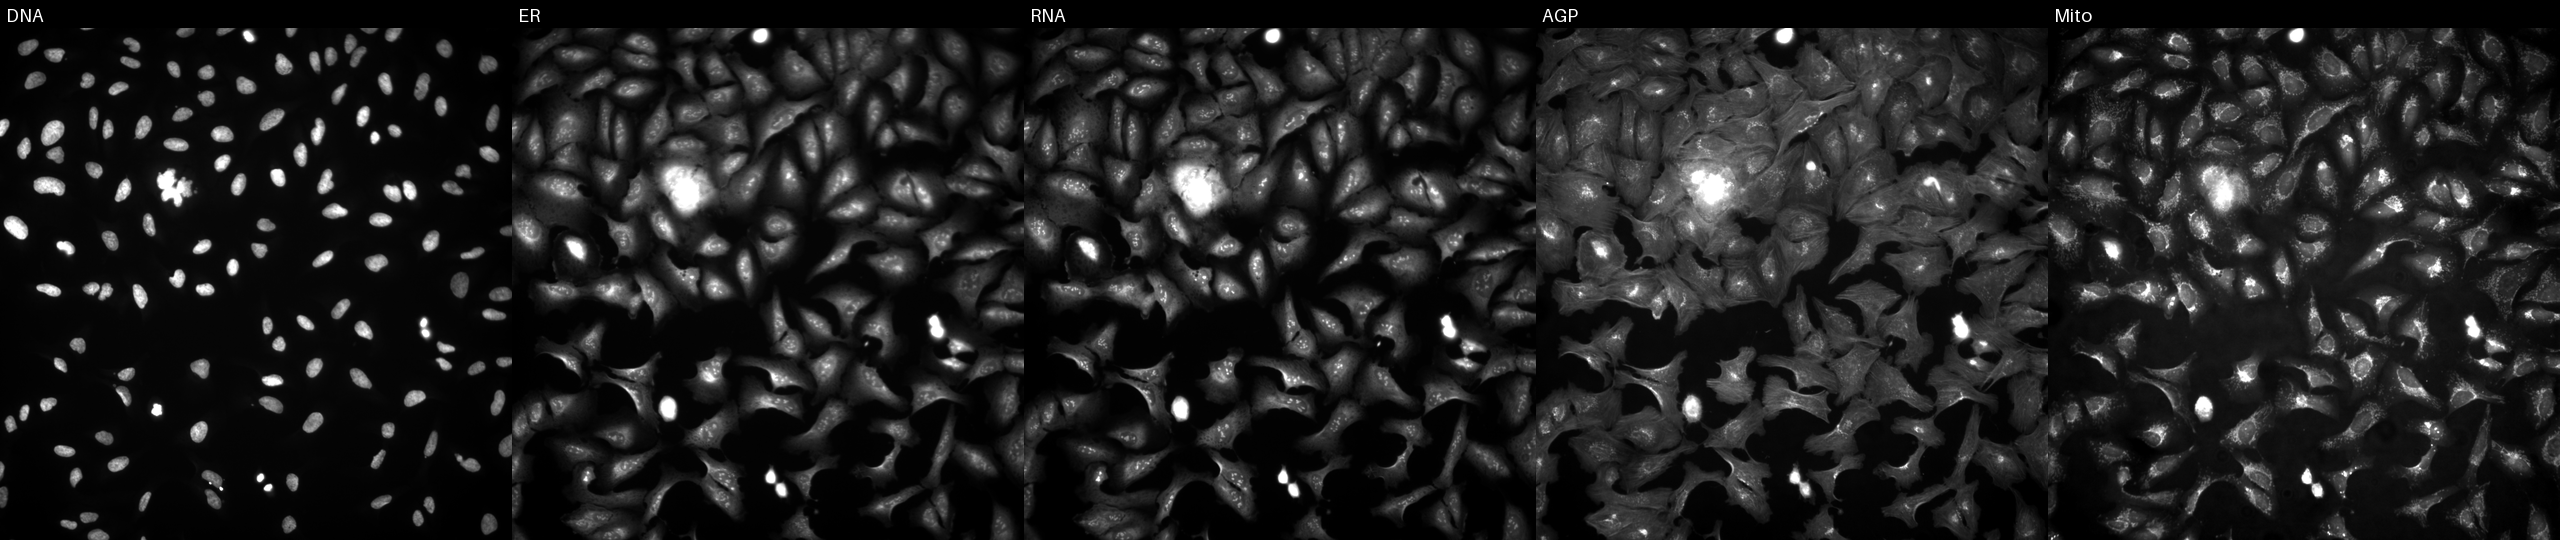
U2OS cells, Cell Painting assay, transduced with an ORF construct for GIMAP5 (JUMP id JCP2022_907967). From left to right: DNA, ER, RNA, AGP, and Mito. Each panel is percentile-stretched 16-bit fluorescence. Source 4, plate BR00124784, well C14.